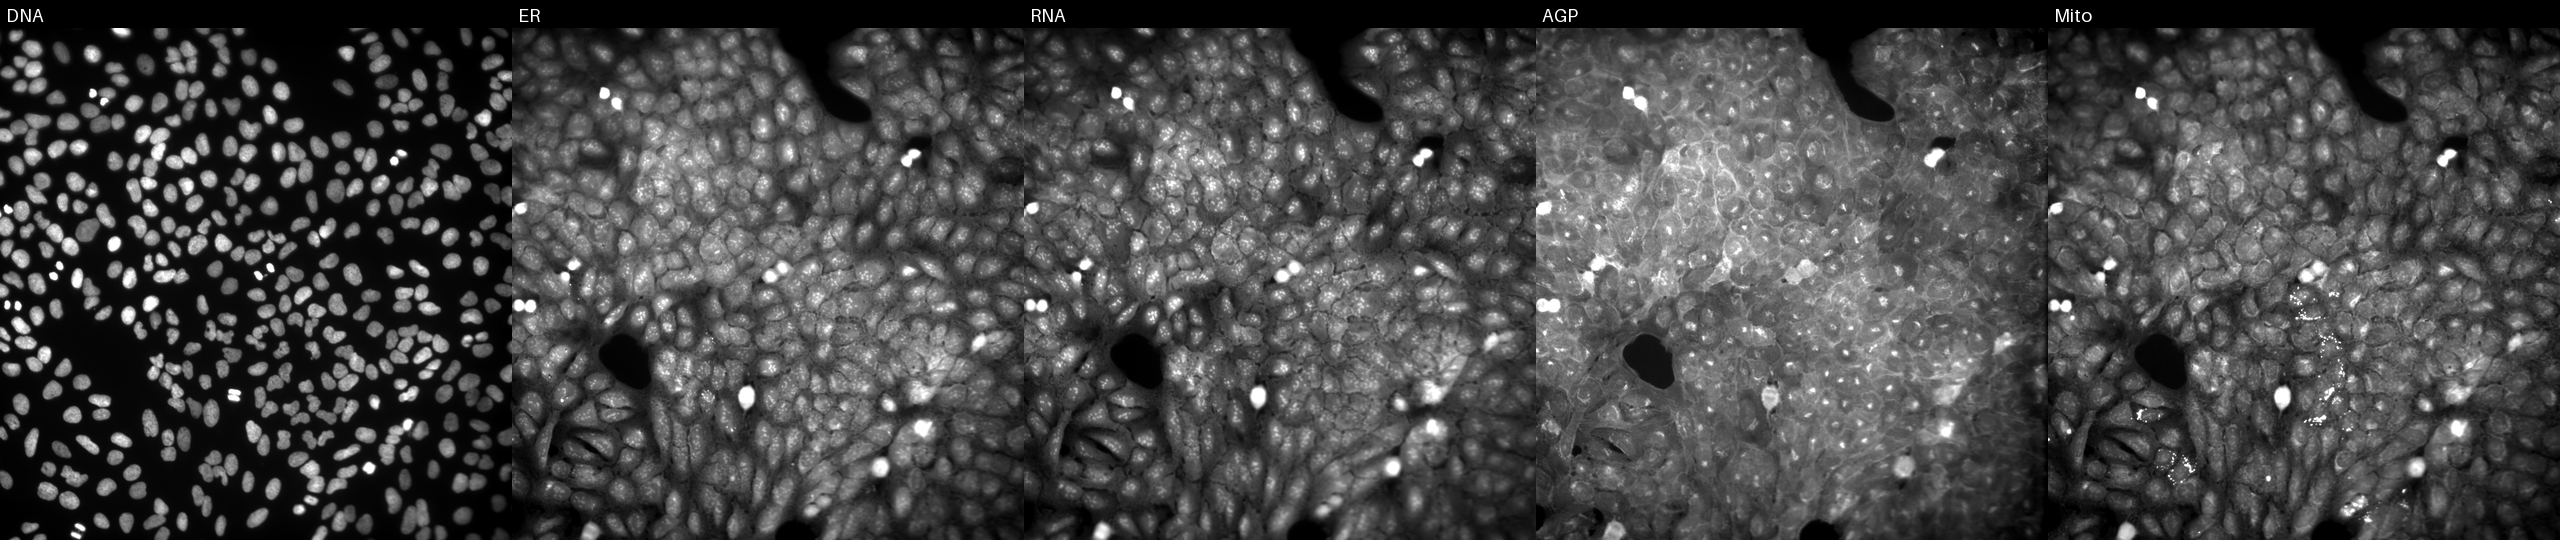
This image strip shows the five Cell Painting channels for a single field of U2OS cells exposed to a small-molecule compound (InChIKey NUFRHDJPYYEIIB-UHFFFAOYSA-N) (JUMP id JCP2022_061398). The five panels, left to right, show Hoechst 33342, concanavalin A, SYTO 14, phalloidin and WGA, MitoTracker.